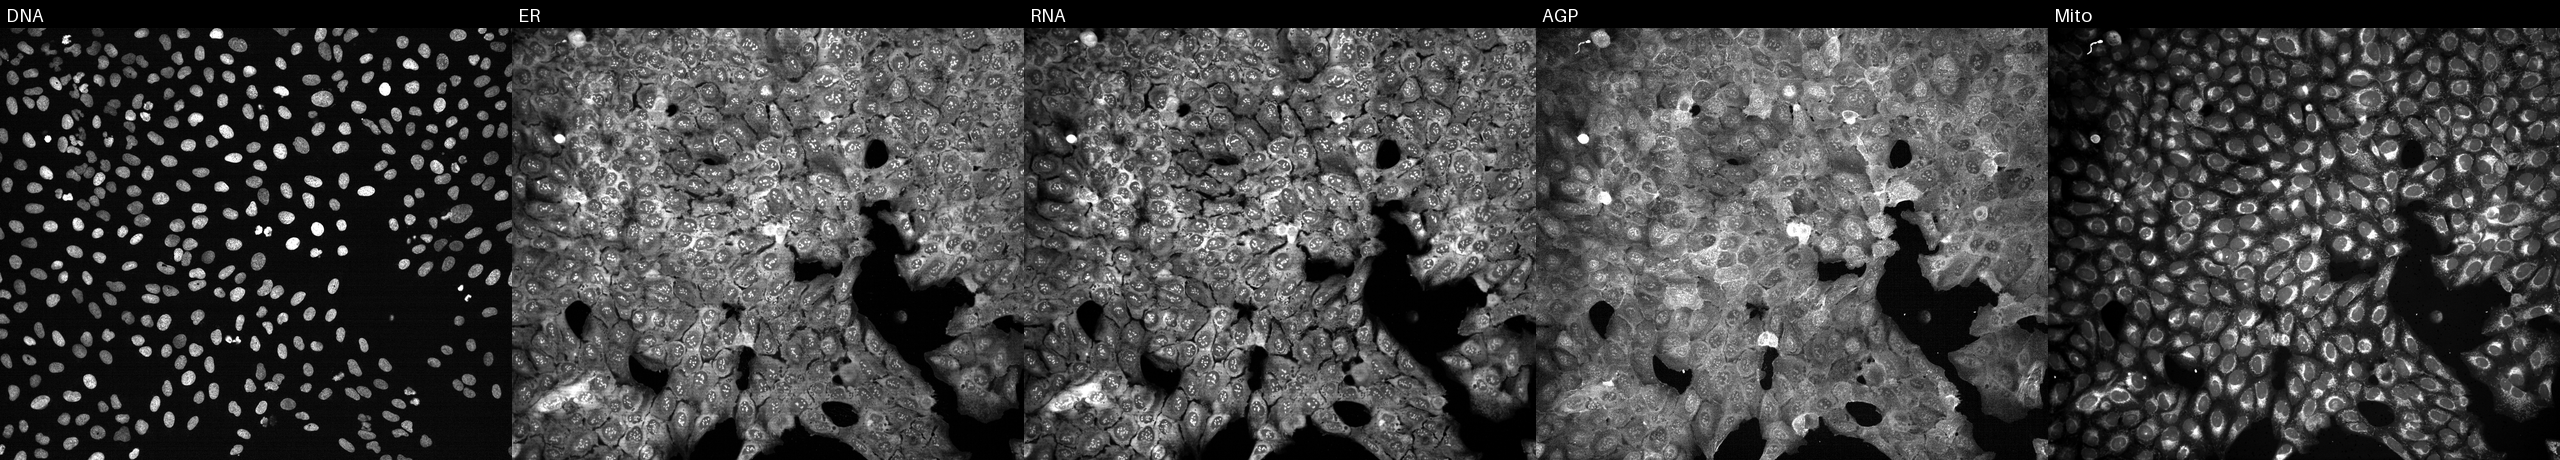
The five panels, left to right, show DNA (nuclei); ER (endoplasmic reticulum); RNA (nucleoli and cytoplasmic RNA); AGP (actin cytoskeleton, Golgi, and plasma membrane); Mito (mitochondria). U2OS osteosarcoma cells with a non-targeting CRISPR guide (negative control). Cell Painting assay, JUMP-CP dataset.